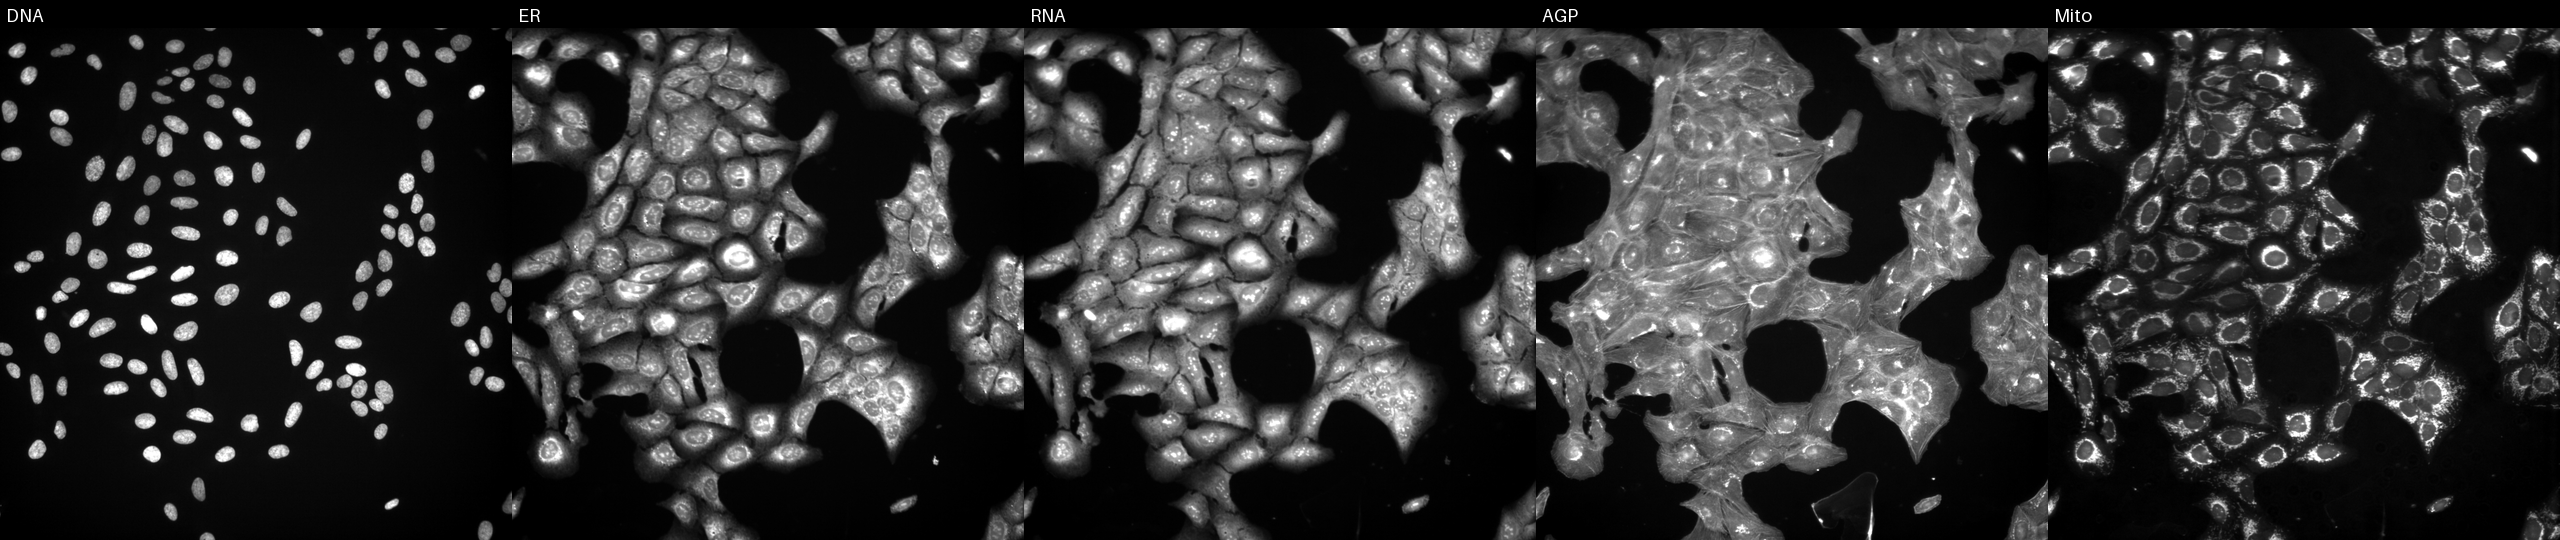
JUMP Cell Painting — COMPOUND plate. U2OS cells exposed to a small-molecule compound [SMILES: CCOC(=O)Cc1csc(=NC(=O)NC2(C(F)(F)F)Oc3cc(Cl)c(Cl)cc3O2)[nH]1]. The five panels, left to right, show DNA, ER, RNA, AGP, and Mito.